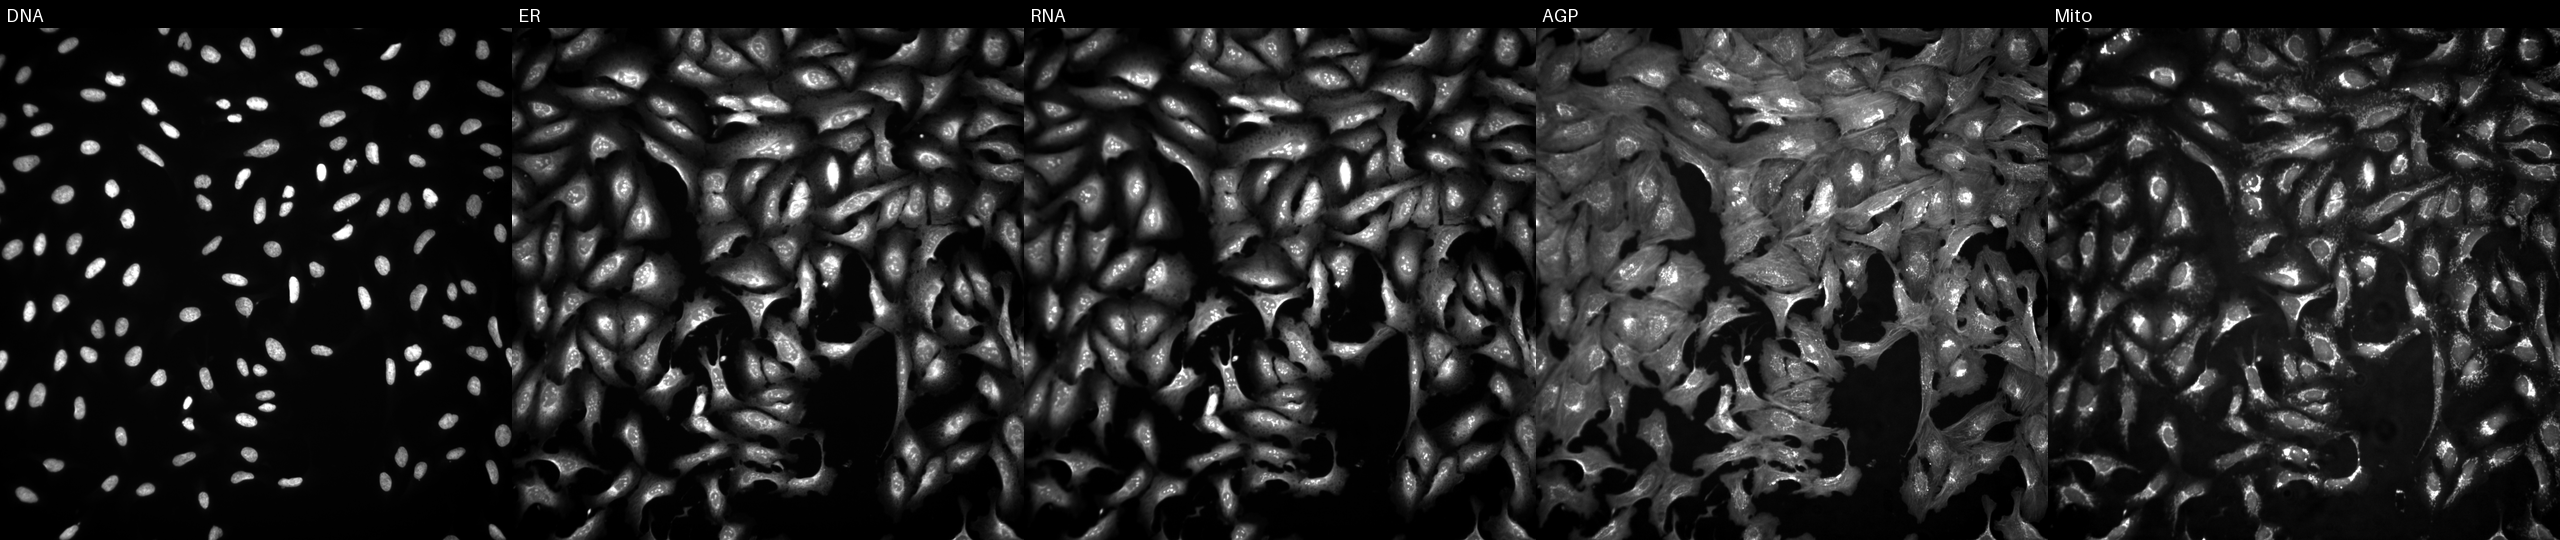
High-content fluorescence microscopy (Cell Painting). Cell line: U2OS. Perturbation: overexpressing GRK4 via ORF transduction (JUMP id JCP2022_905912). Channels (left→right): DNA, ER, RNA, AGP, and Mito. Source 4, plate BR00123945, well B22.